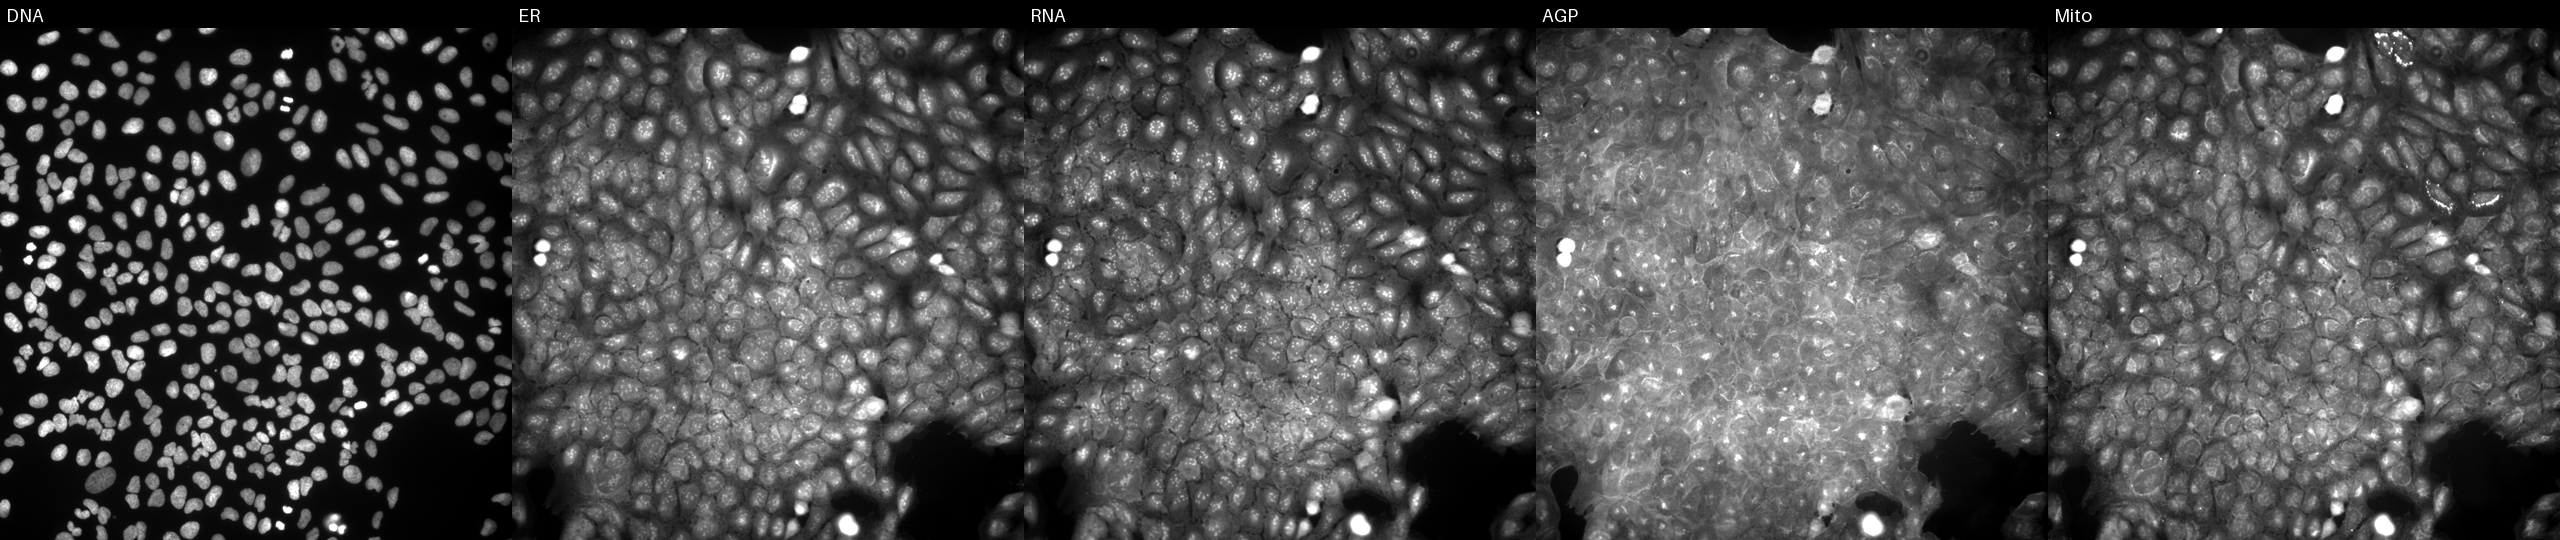
Five-channel Cell Painting image of U2OS cells perturbed with a small-molecule compound [SMILES: Cc1onc(-c2c(F)cccc2Cl)c1C(=O)NC(=S)NCc1cccnc1] (JUMP id JCP2022_019689). From left to right: Hoechst 33342, concanavalin A, SYTO 14, phalloidin and WGA, MitoTracker.